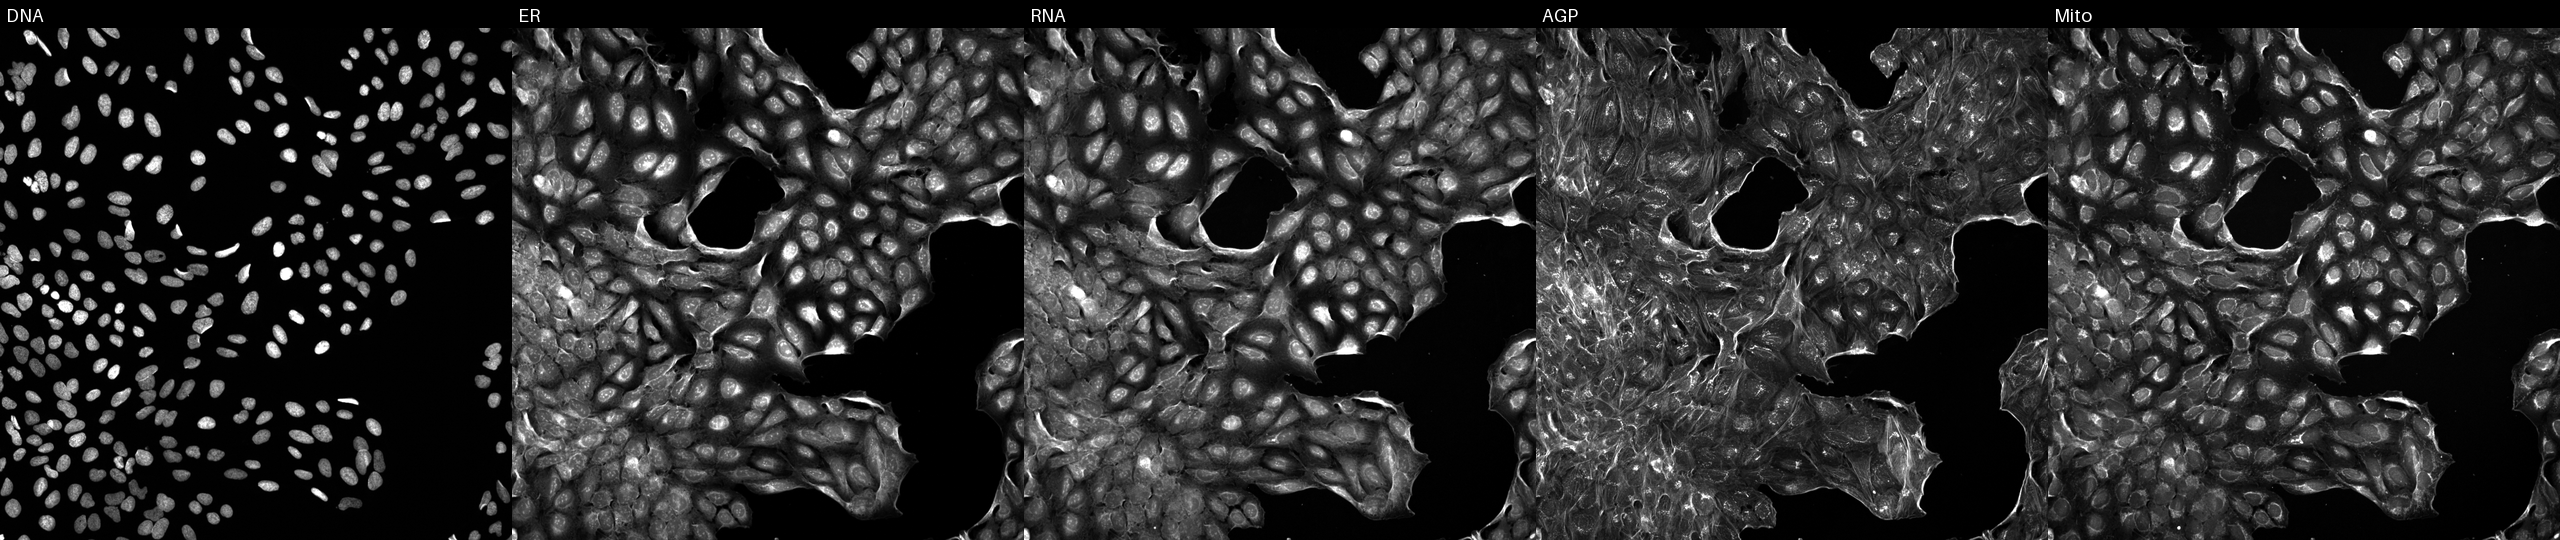
U2OS cells, Cell Painting assay, treated with dexamethasone (positive-control compound) (JUMP id JCP2022_025848). The five panels, left to right, show DNA, ER, RNA, AGP, and Mito. Each panel is percentile-stretched 16-bit fluorescence.